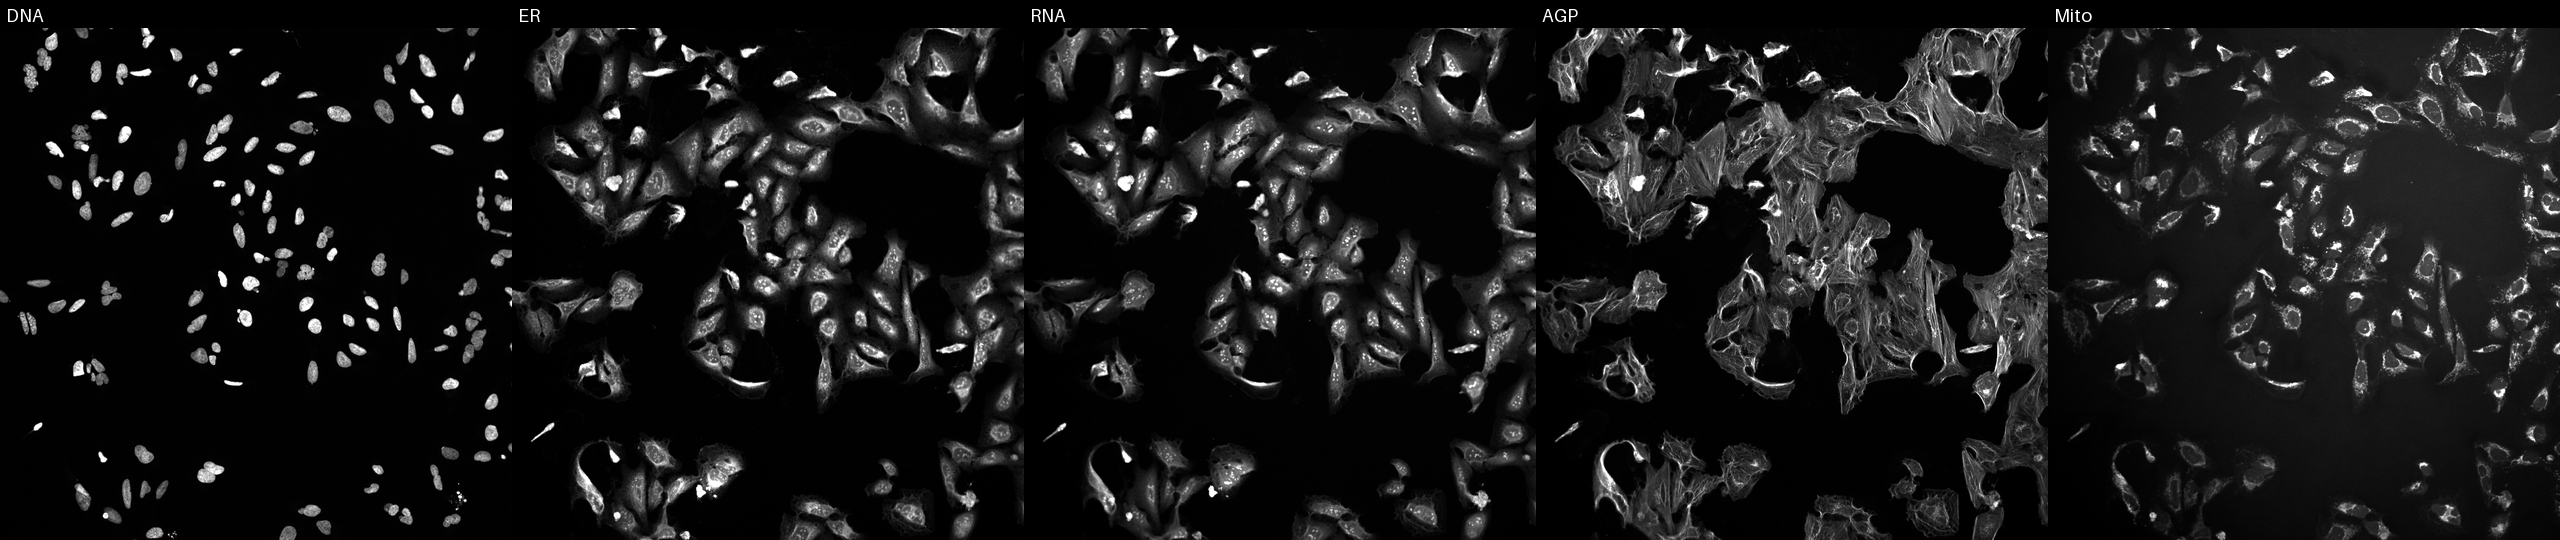
High-content fluorescence microscopy (Cell Painting). Cell line: U2OS. Perturbation: perturbed with a small-molecule compound [SMILES: OCC1OC(Oc2cc(O)cc(C=Cc3ccc(O)cc3)c2)C(O)C(O)C1O] (JUMP id JCP2022_032353). Channels (left→right): Hoechst 33342, concanavalin A, SYTO 14, phalloidin and WGA, MitoTracker. Source 10, plate Dest210726-160150, well J15.